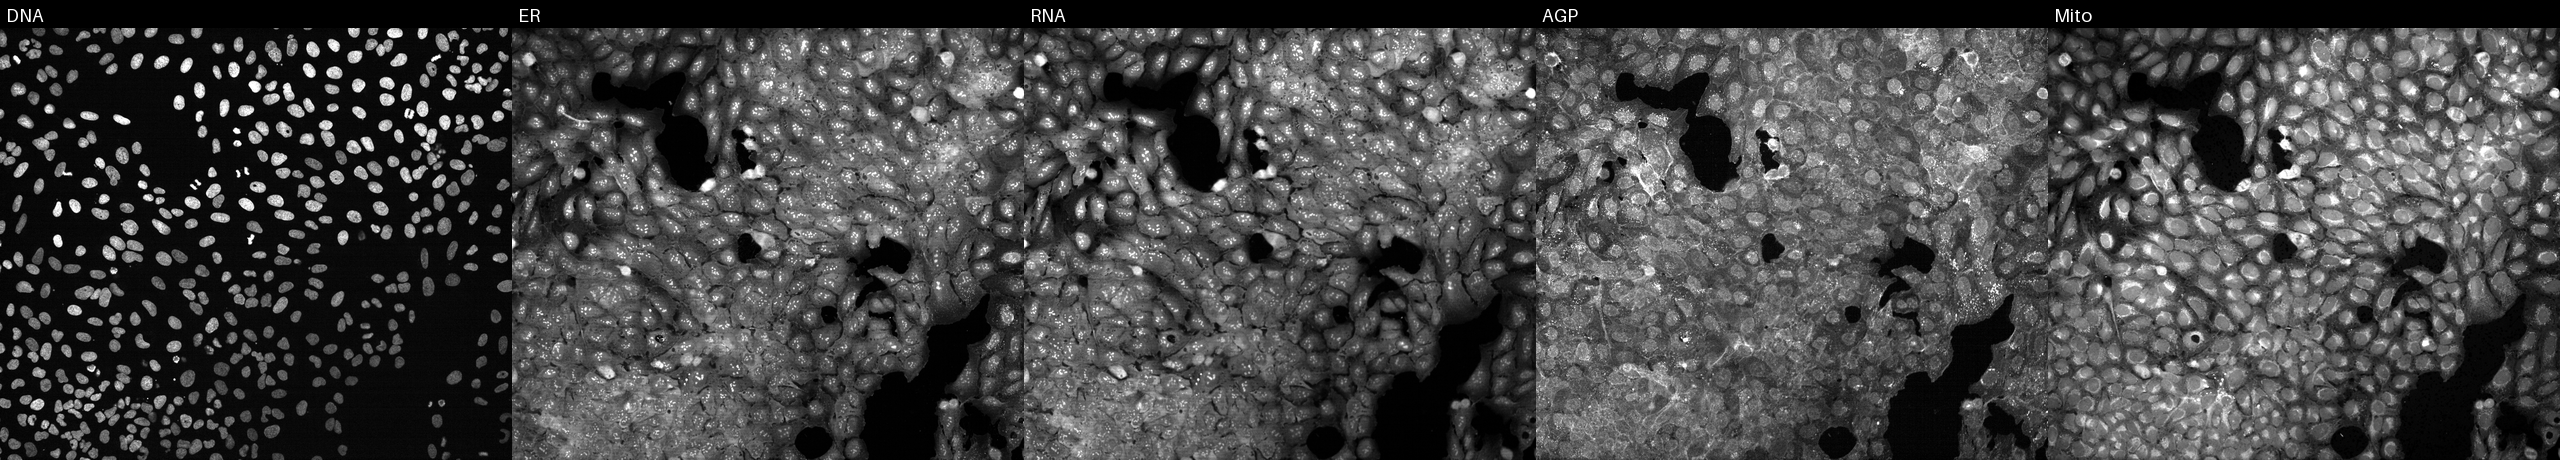
High-content fluorescence microscopy (Cell Painting). Cell line: U2OS. Perturbation: exposed to the positive-control compound aloxistatin. Channels (left→right): DNA, ER, RNA, AGP, and Mito.